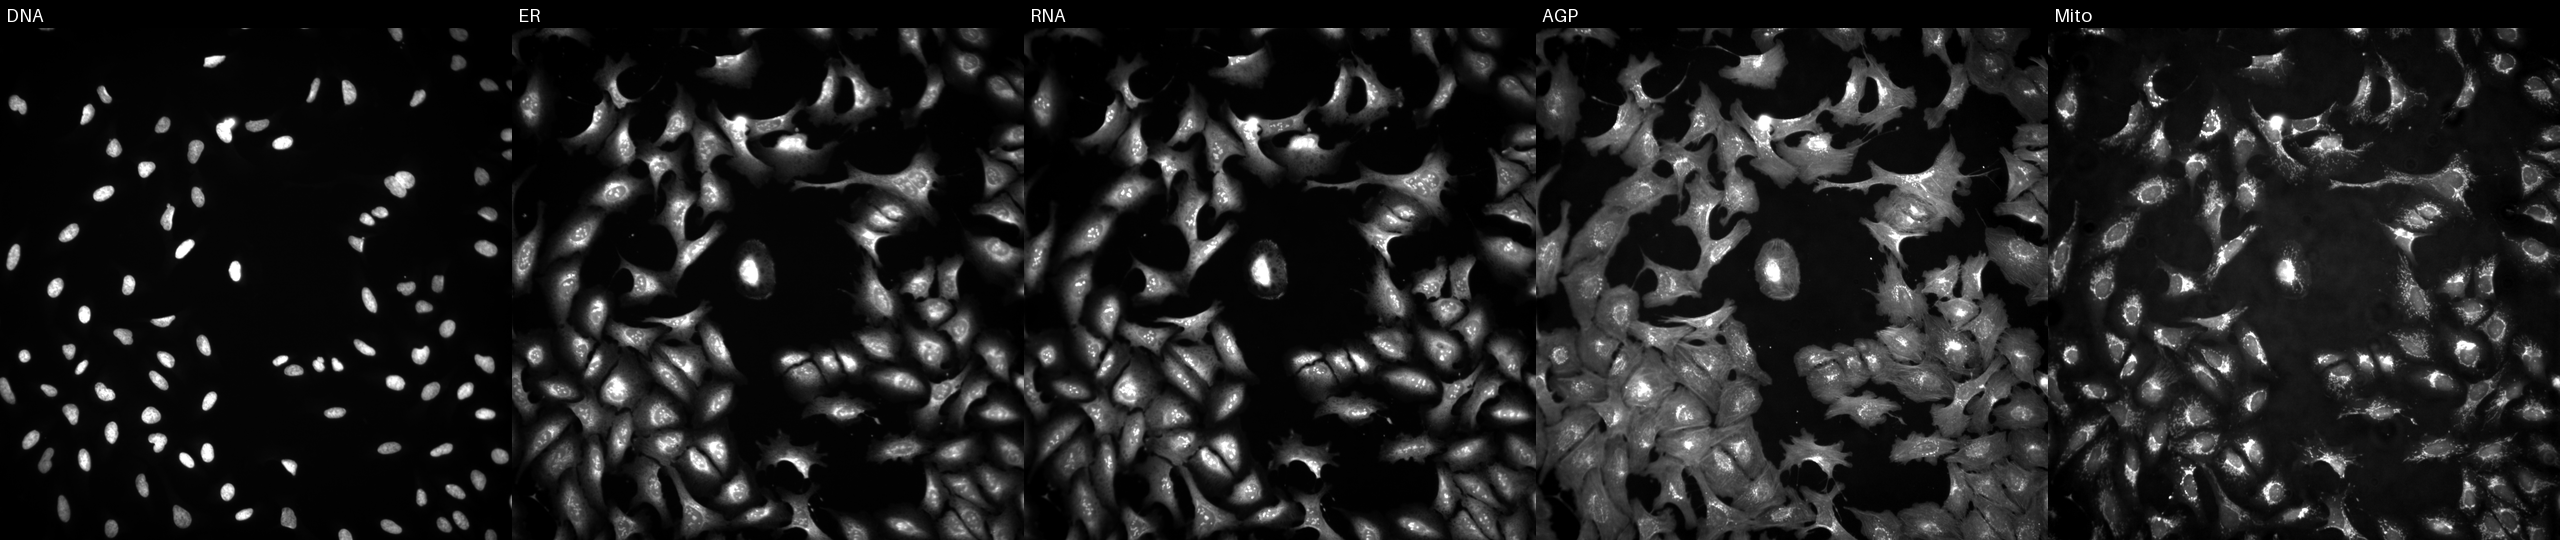
JUMP Cell Painting — ORF plate. U2OS cells expressing LacZ (ORF negative control). From left to right: DNA, ER, RNA, AGP, and Mito.